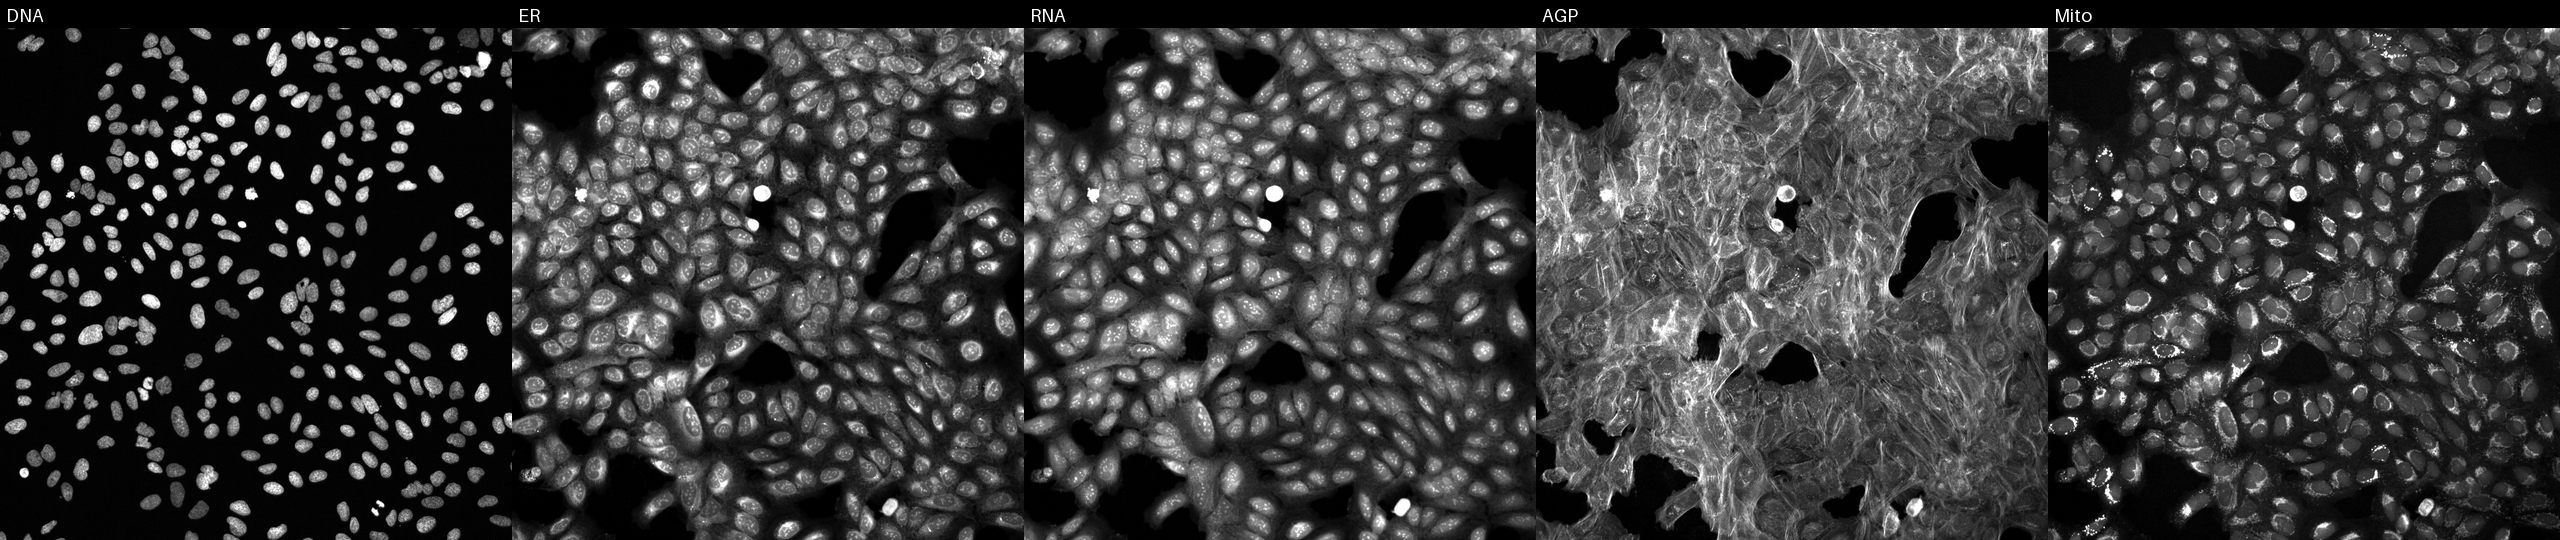
Channels (left→right): DNA (nuclei); ER (endoplasmic reticulum); RNA (nucleoli and cytoplasmic RNA); AGP (actin cytoskeleton, Golgi, and plasma membrane); Mito (mitochondria). U2OS osteosarcoma cells exposed to a small-molecule compound (JUMP id JCP2022_038544). Cell Painting assay, JUMP-CP dataset.